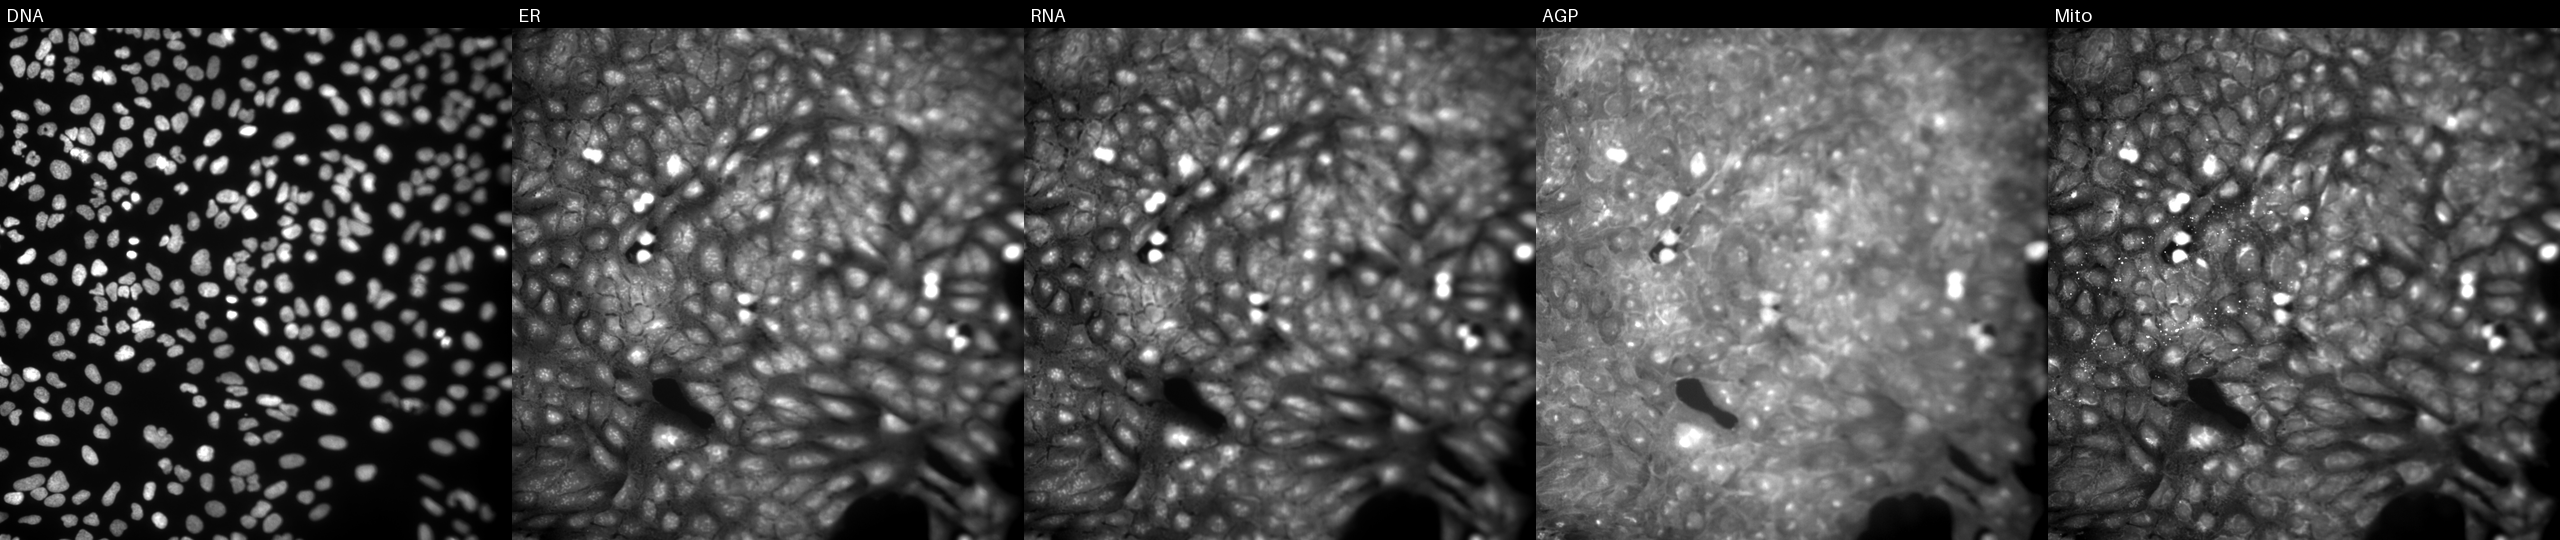
From left to right: Hoechst 33342, concanavalin A, SYTO 14, phalloidin and WGA, MitoTracker. U2OS osteosarcoma cells treated with a small-molecule compound (InChIKey DEBVCFPSYXNEMV-UHFFFAOYSA-N) [SMILES: COC(=O)c1c(C)oc2ccc(OC(=O)c3cccc([N+](=O)[O-])c3)cc12]. Cell Painting assay, JUMP-CP dataset. Source 9, plate GR00003381, well F45.